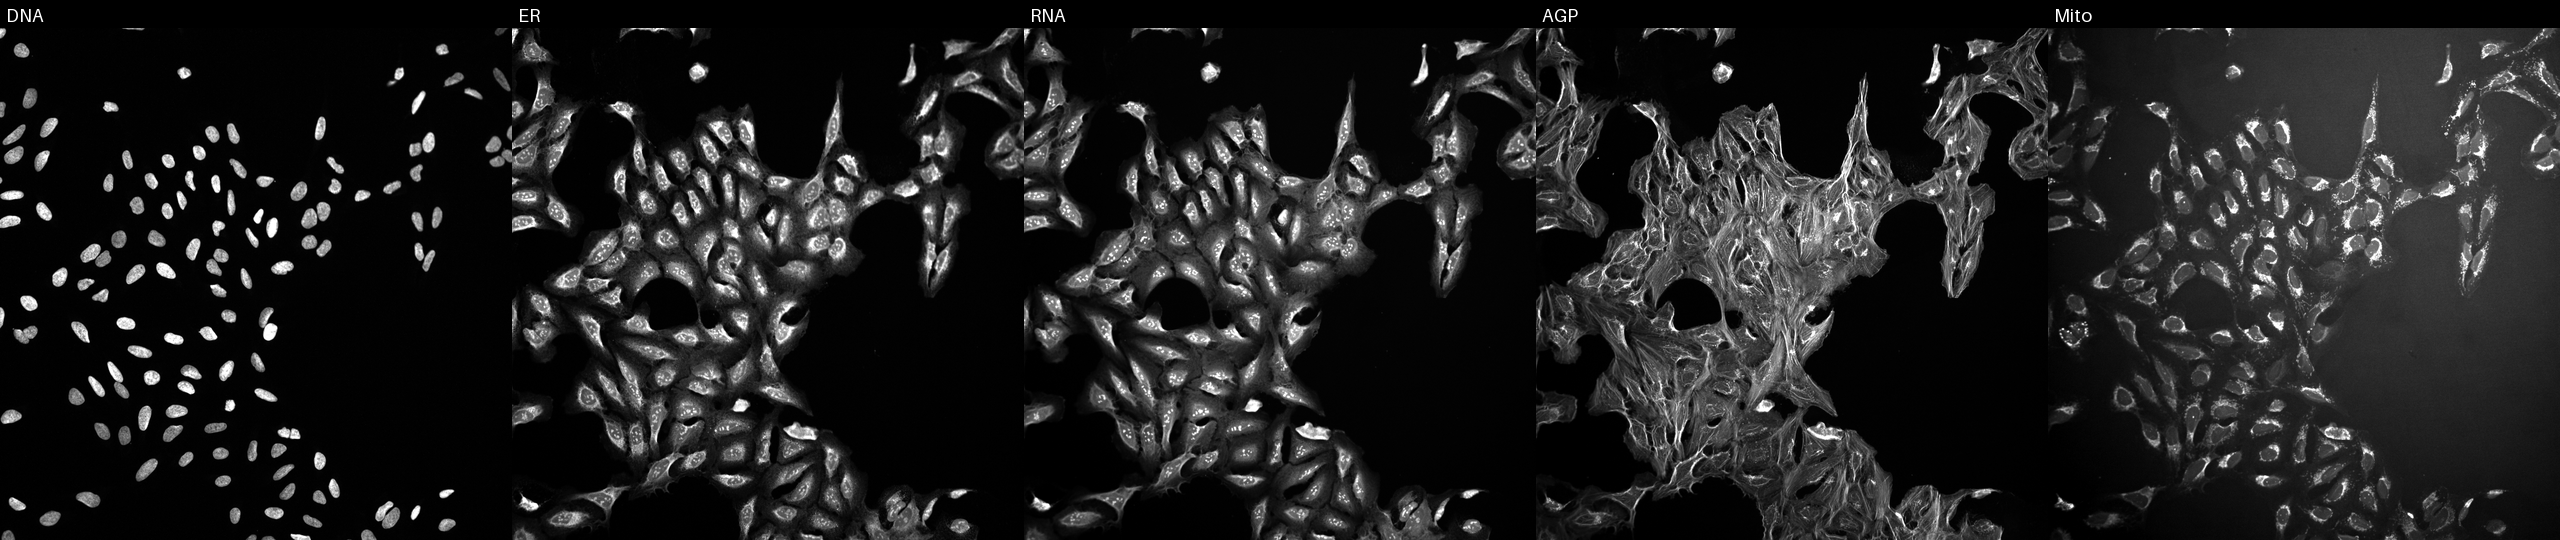
This image strip shows the five Cell Painting channels for a single field of U2OS cells exposed to DMSO alone as a negative control (JUMP id JCP2022_033924). From left to right: DNA, ER, RNA, AGP, and Mito. Source 10, plate Dest210727-153003, well C16.